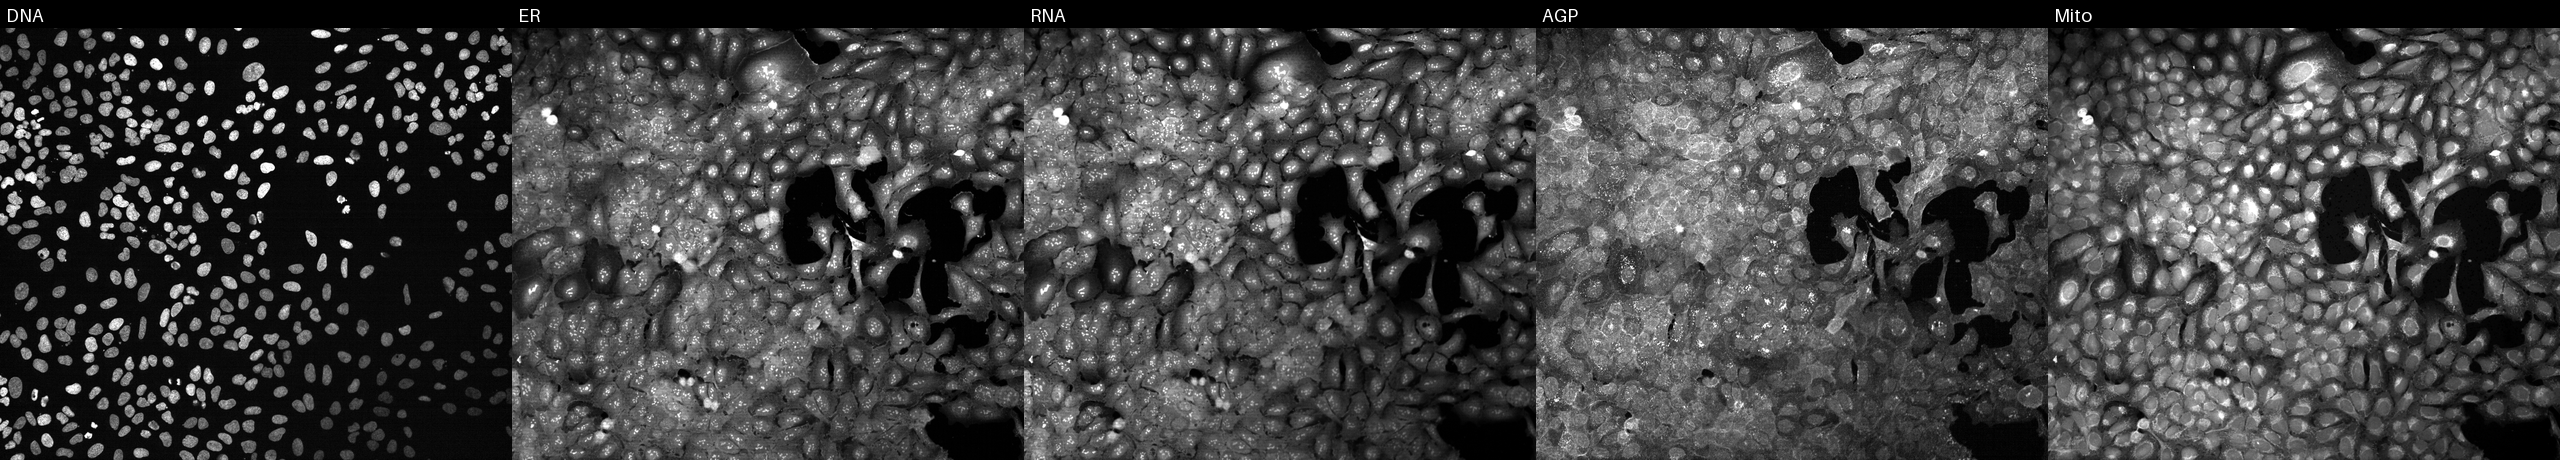
Channels (left→right): Hoechst 33342, concanavalin A, SYTO 14, phalloidin and WGA, MitoTracker. U2OS osteosarcoma cells with RAD1 knocked out by CRISPR. Cell Painting assay, JUMP-CP dataset. Source 13, plate CP-CC9-R1-02, well O18.